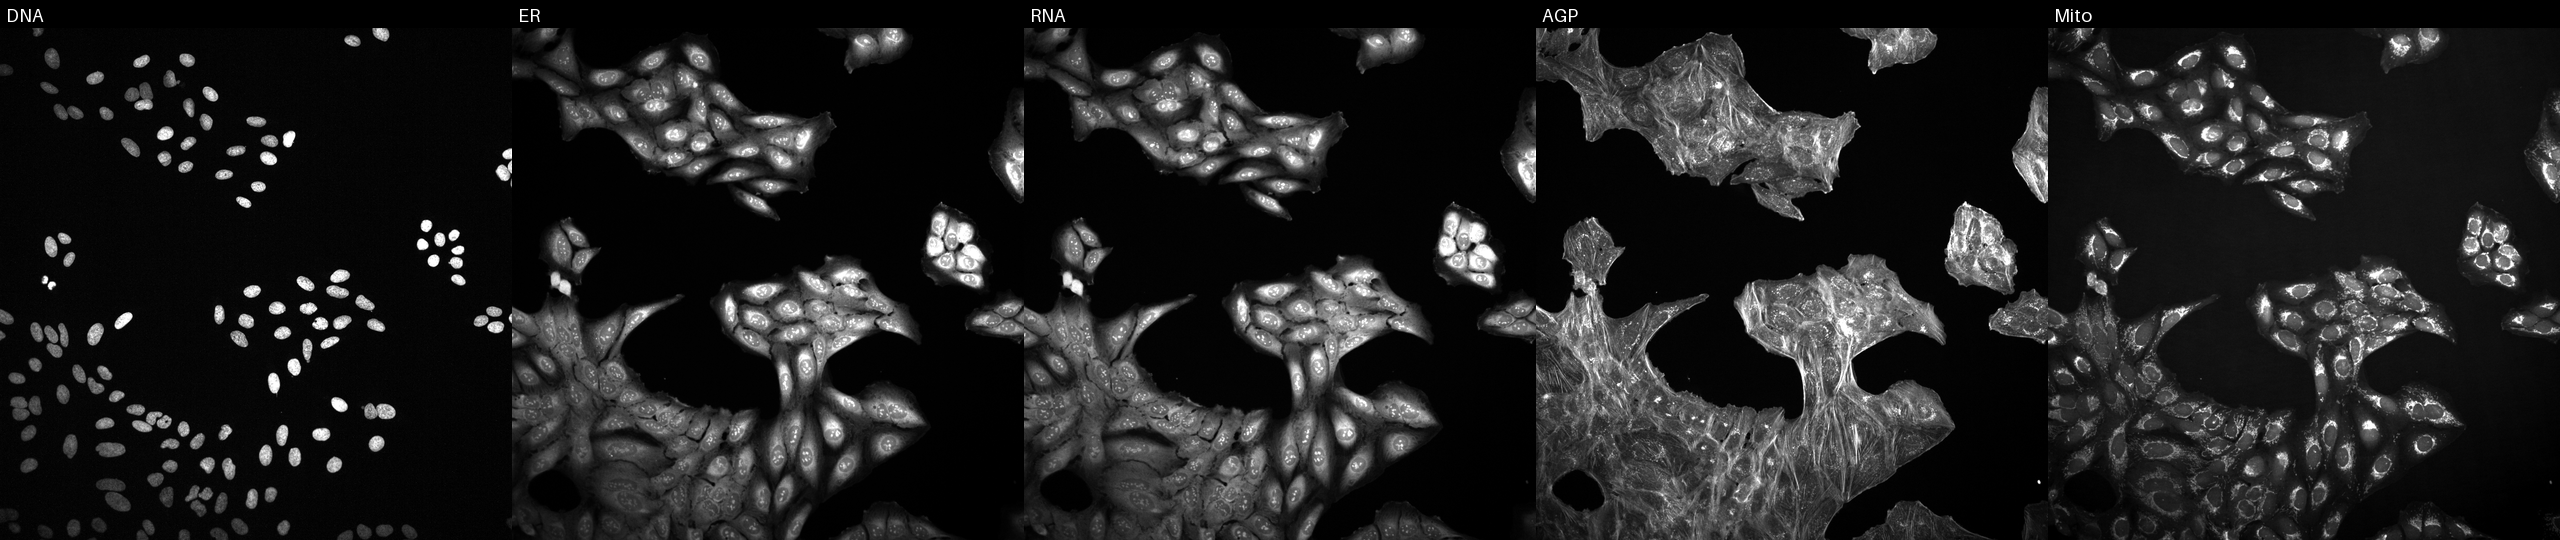
From left to right: Hoechst 33342, concanavalin A, SYTO 14, phalloidin and WGA, MitoTracker. U2OS osteosarcoma cells perturbed with a small-molecule compound (InChIKey LEVWYRKDKASIDU-UHFFFAOYSA-N) (JUMP id JCP2022_048971). Cell Painting assay, JUMP-CP dataset. Source 2, plate 1053597936, well A18.